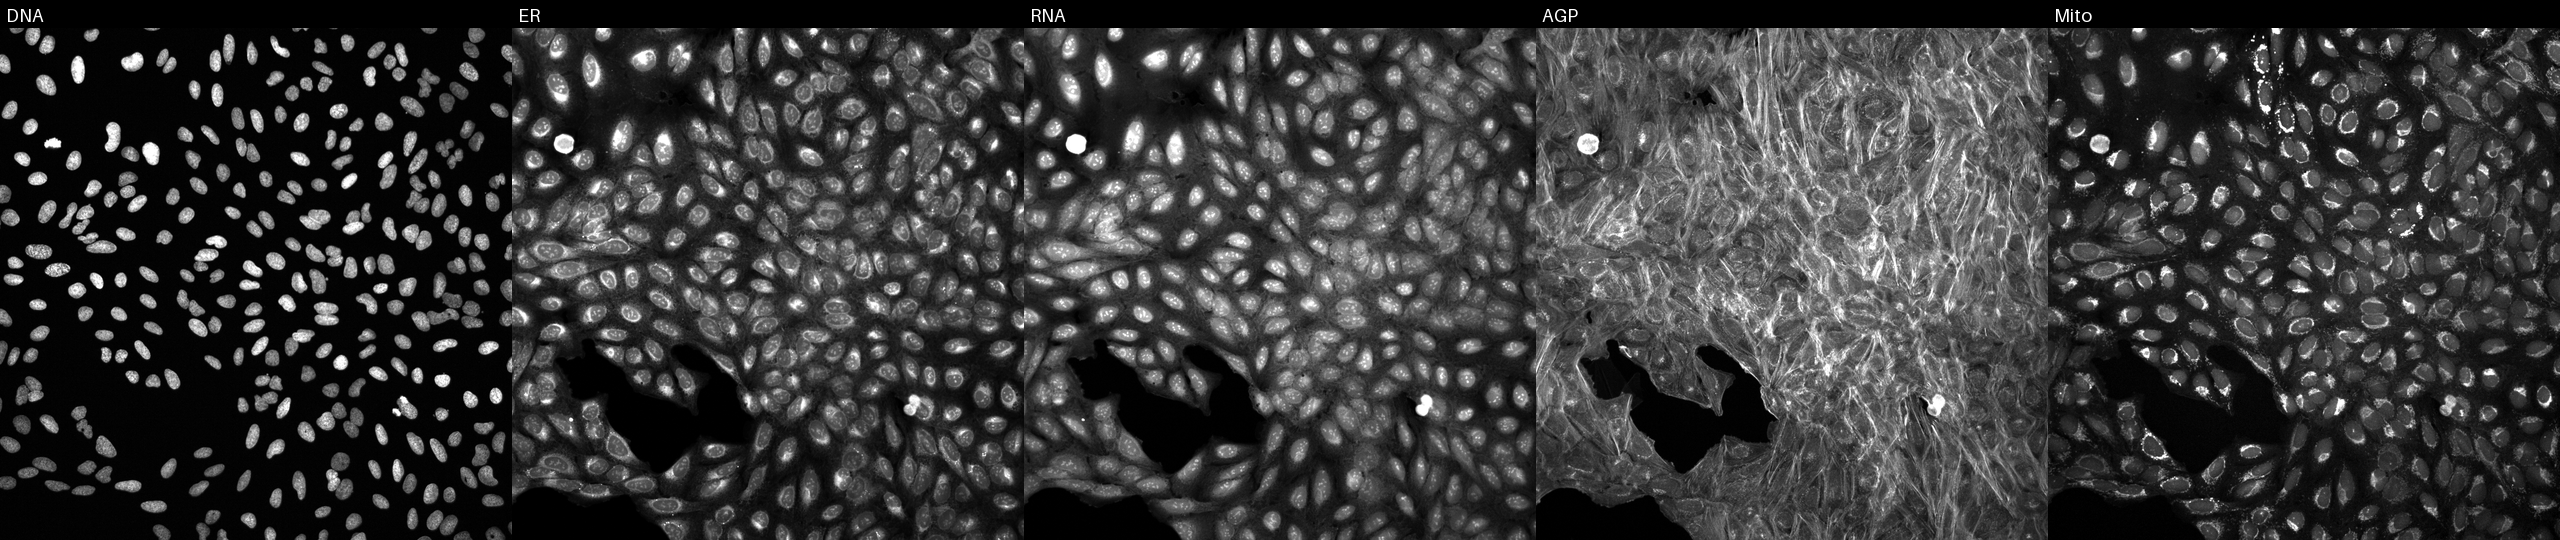
JUMP Cell Painting — COMPOUND plate. U2OS cells exposed to a small-molecule compound (InChIKey CHIOKEVHPNIXQI-UHFFFAOYSA-N) (JUMP id JCP2022_011143). Channels (left→right): Hoechst 33342, concanavalin A, SYTO 14, phalloidin and WGA, MitoTracker. Source 6, plate 110000293083, well H19.